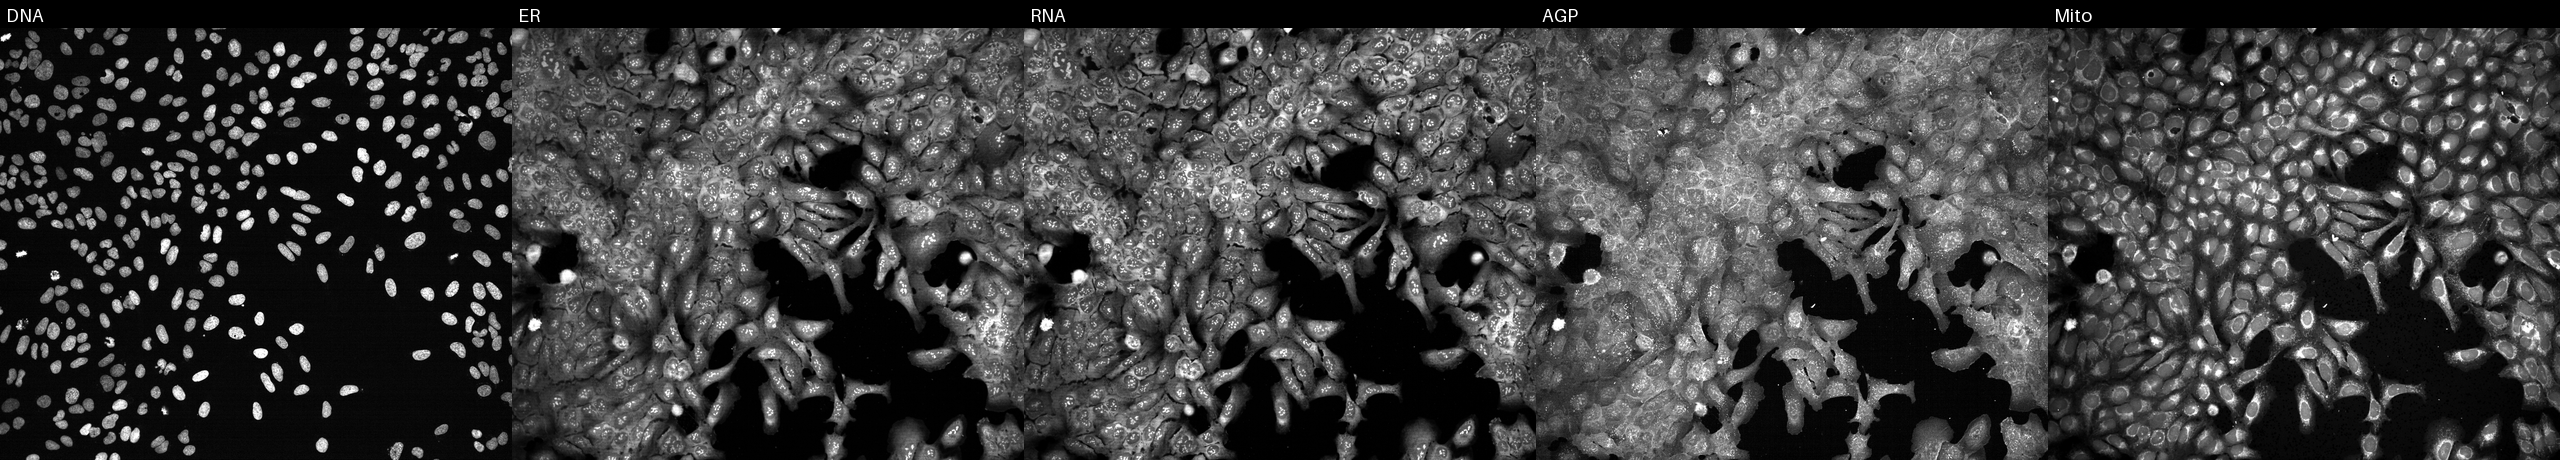
The five panels, left to right, show DNA, ER, RNA, AGP, and Mito. U2OS osteosarcoma cells following CRISPR knockout of POLR3H. Cell Painting assay, JUMP-CP dataset. Source 13, plate CP-CC9-R5-01, well H13.